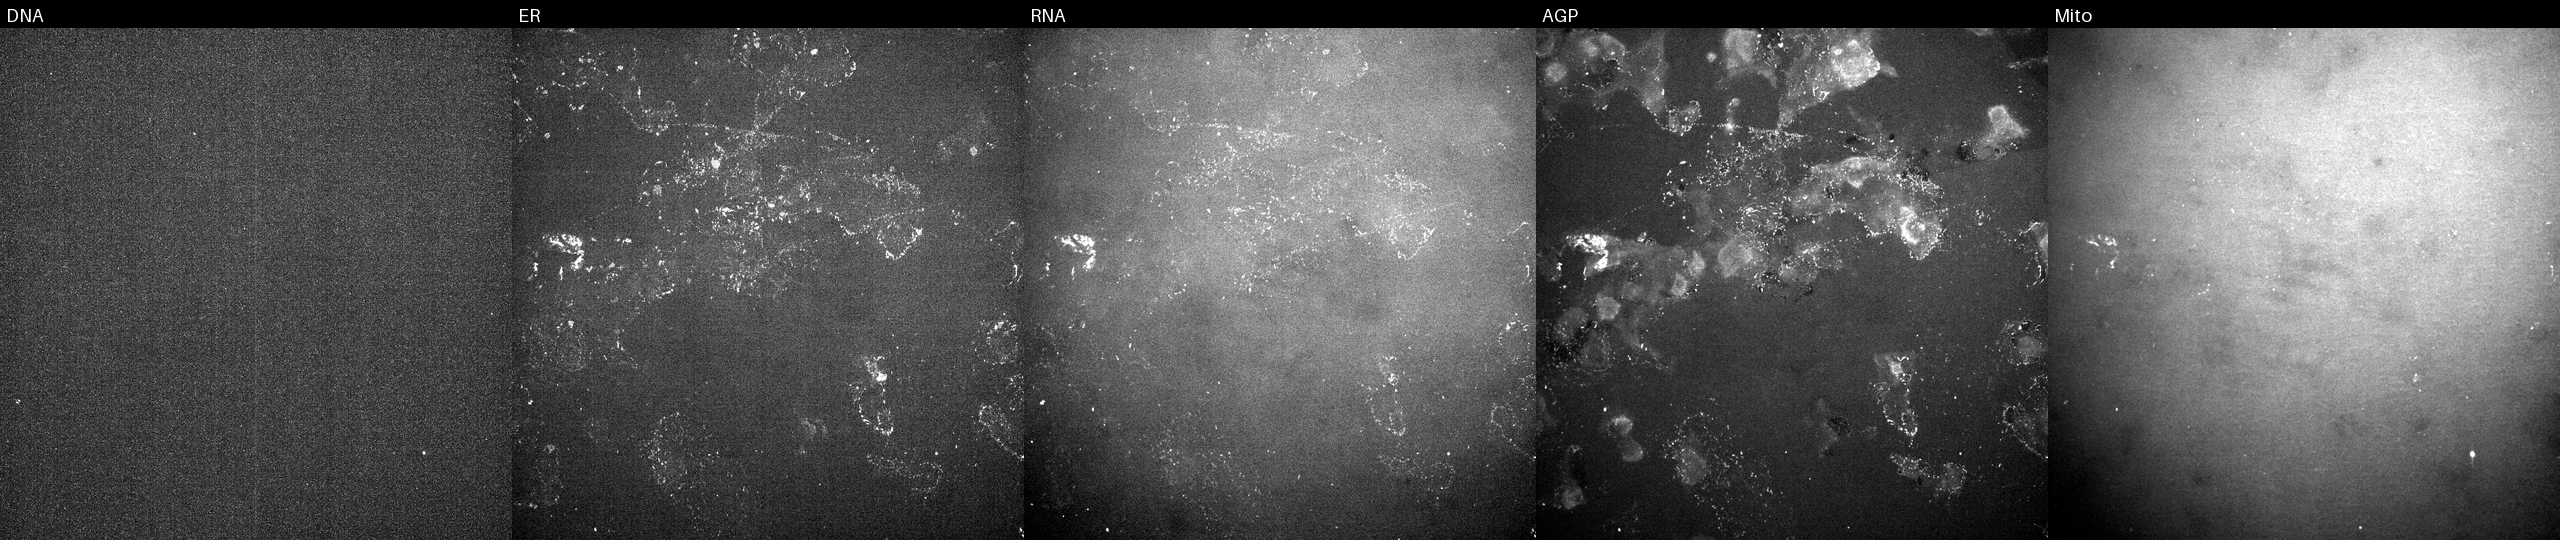
High-content fluorescence microscopy (Cell Painting). Cell line: U2OS. Perturbation: treated with a small-molecule compound (InChIKey DUKQPWDVIZDABV-UHFFFAOYSA-N) [SMILES: O=C1C(=NCCN2CCOCC2)C(Cl)C(=O)c2cccnc21] (JUMP id JCP2022_018280). From left to right: DNA, ER, RNA, AGP, and Mito.